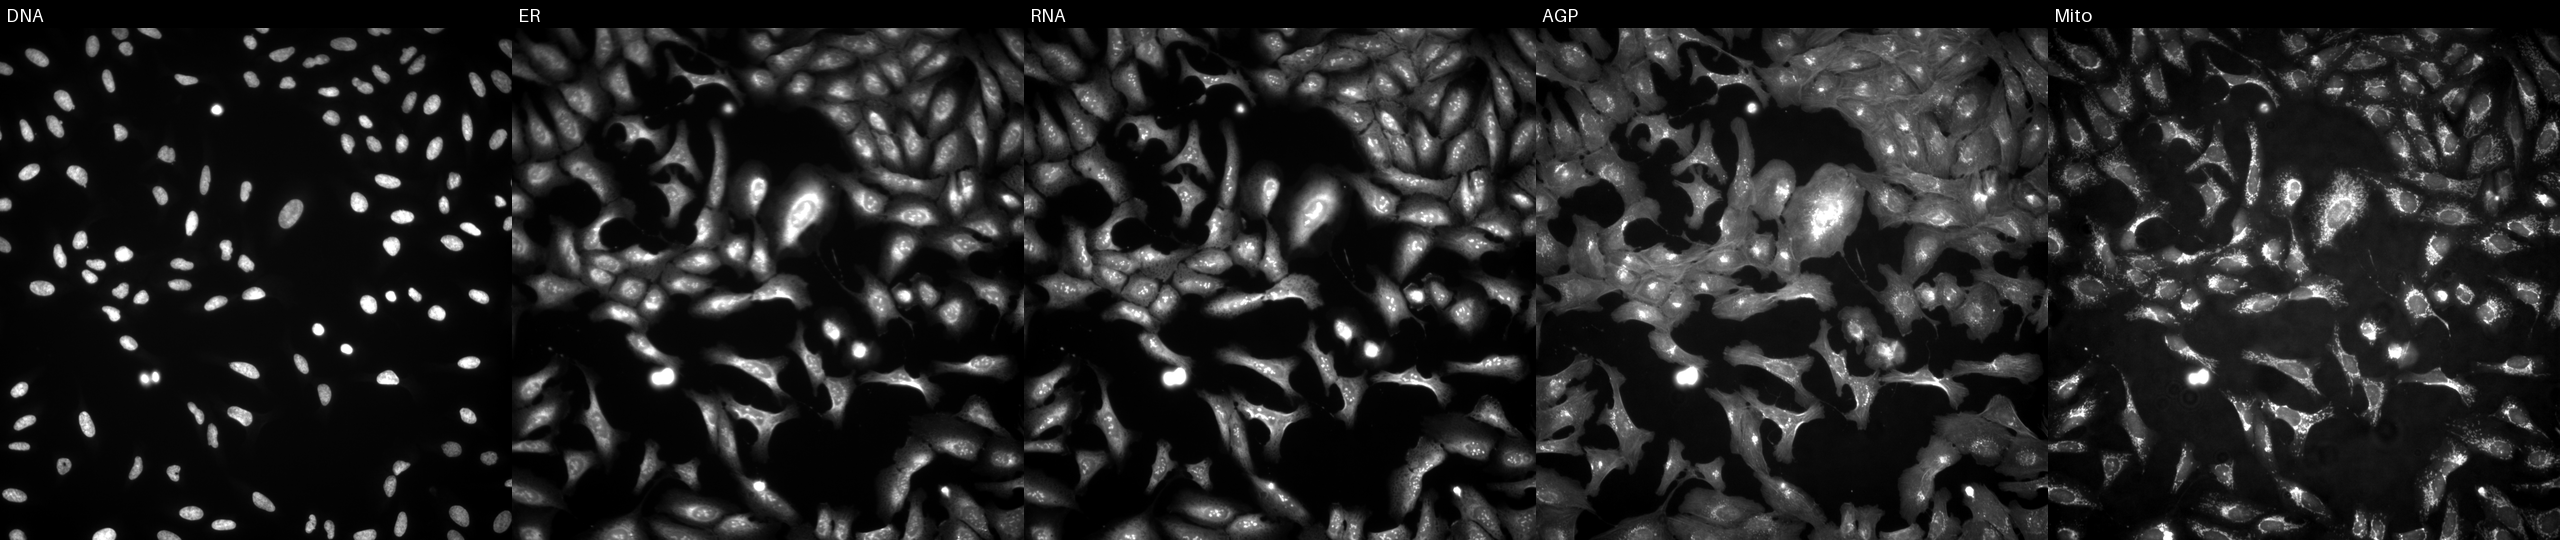
U2OS cells, Cell Painting assay, transduced with an ORF construct for PSENEN (JUMP id JCP2022_903444). Panels show, left to right, Hoechst 33342, concanavalin A, SYTO 14, phalloidin and WGA, MitoTracker. Each panel is percentile-stretched 16-bit fluorescence. Source 4, plate BR00123509, well F07.